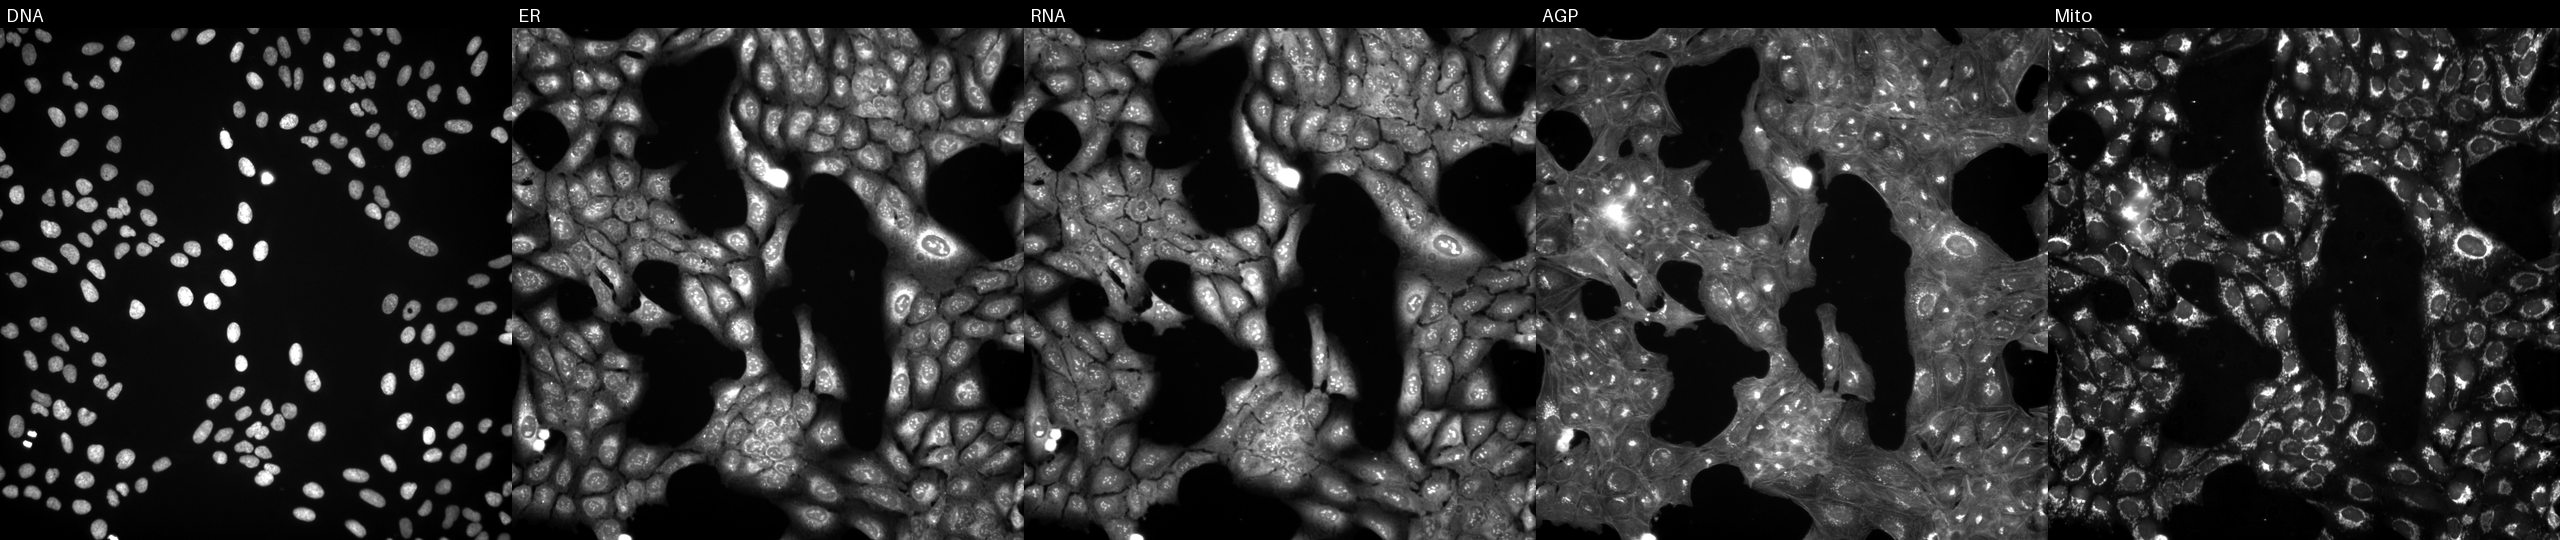
JUMP Cell Painting — TARGET2 plate. U2OS cells treated with a small-molecule compound (InChIKey PZBPKYOVPCNPJY-UHFFFAOYSA-N) [SMILES: C=CCOC(Cn1ccnc1)c1ccc(Cl)cc1Cl] (JUMP id JCP2022_071910). From left to right: Hoechst 33342, concanavalin A, SYTO 14, phalloidin and WGA, MitoTracker. Source 3, plate JCPQC052, well J10.